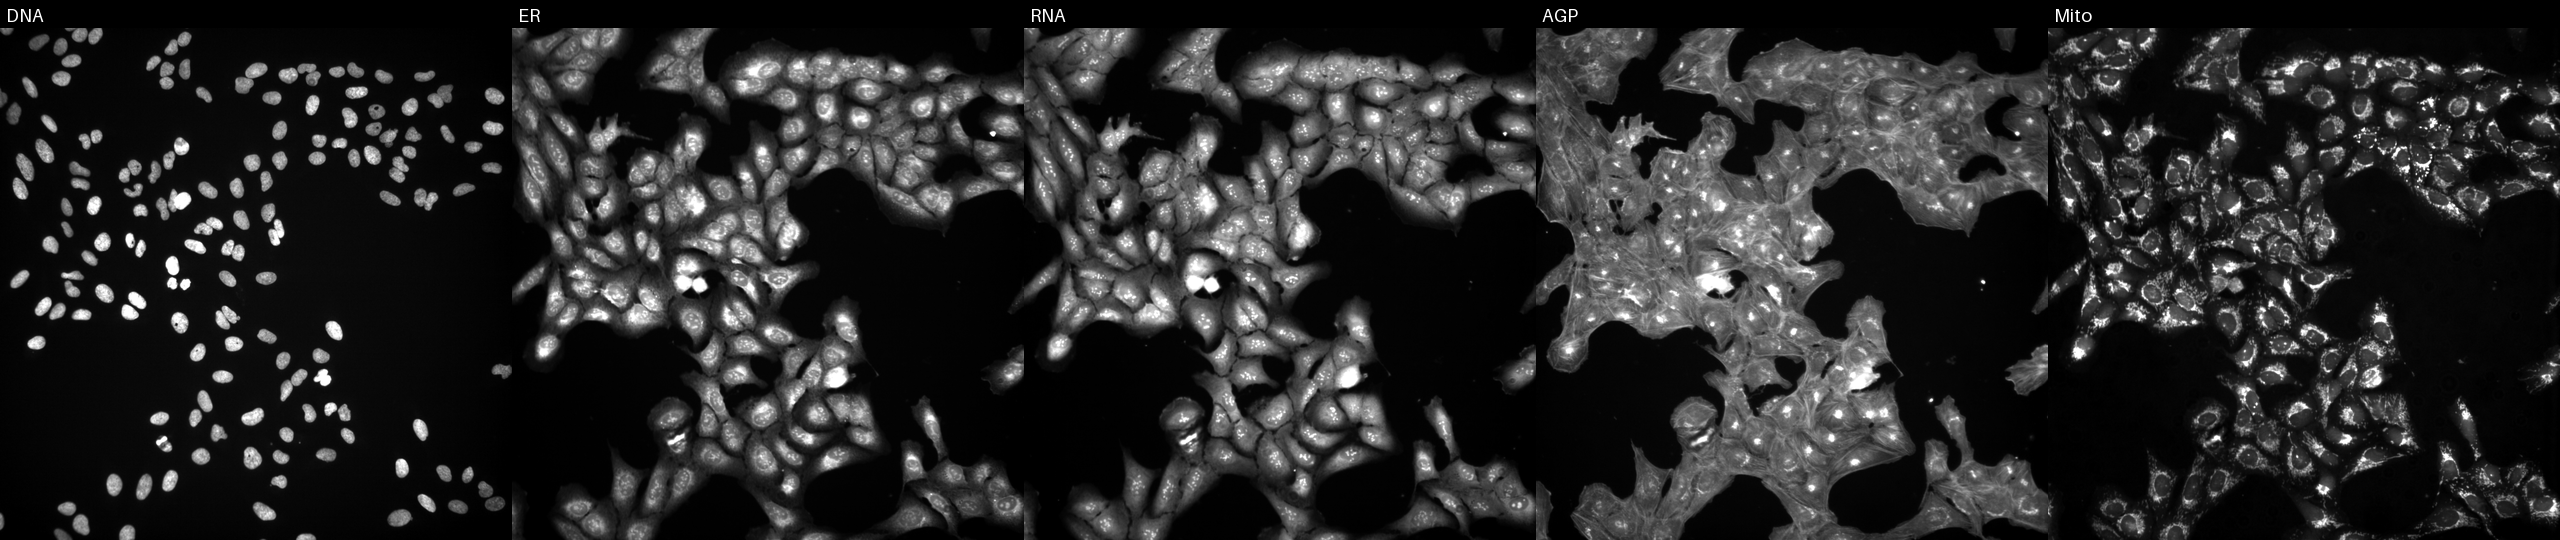
U2OS cells, Cell Painting assay, exposed to a small-molecule compound (InChIKey SZBGQDXLNMELTB-UHFFFAOYSA-N). From left to right: DNA, ER, RNA, AGP, and Mito. Each panel is percentile-stretched 16-bit fluorescence.